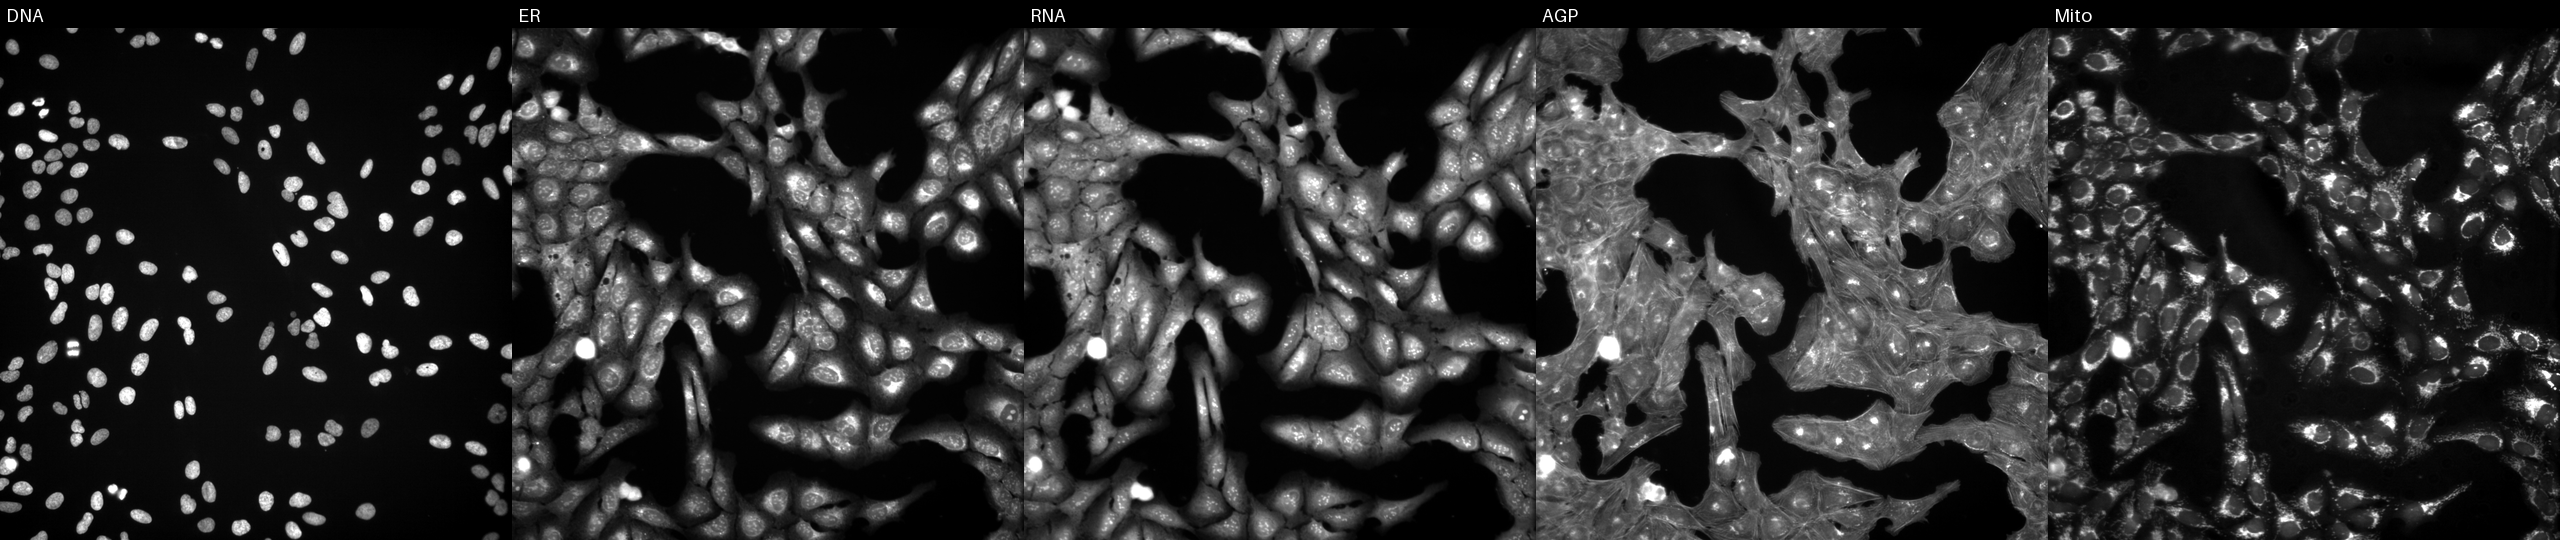
High-content fluorescence microscopy (Cell Painting). Cell line: U2OS. Perturbation: perturbed with a small-molecule compound (InChIKey KUUJEXLRLIPQQJ-UHFFFAOYSA-N). Channels (left→right): Hoechst 33342, concanavalin A, SYTO 14, phalloidin and WGA, MitoTracker.